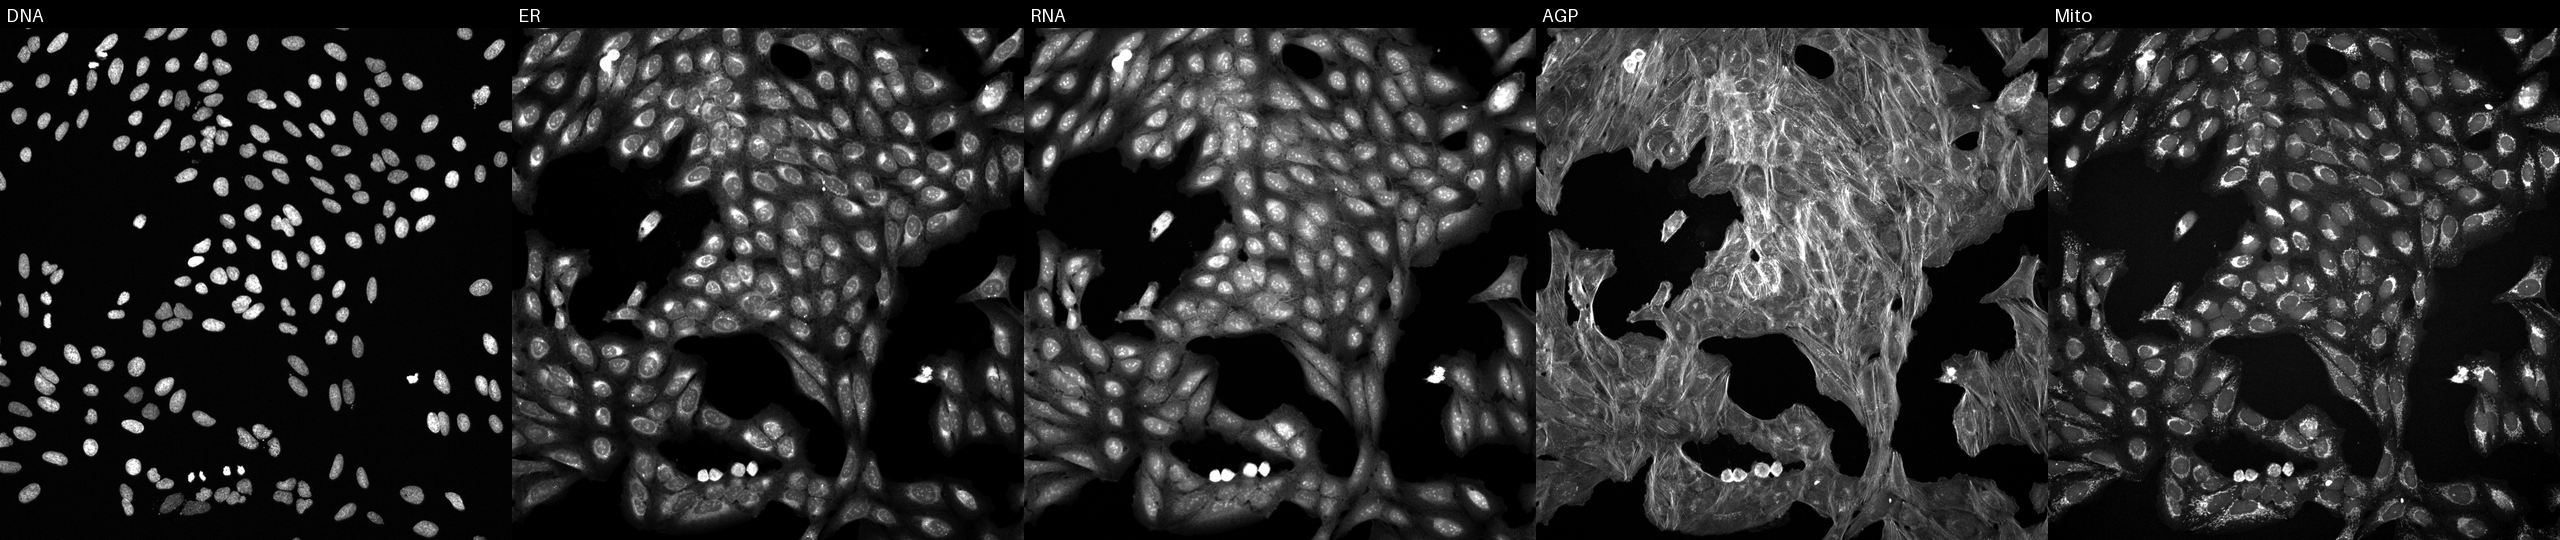
High-content fluorescence microscopy (Cell Painting). Cell line: U2OS. Perturbation: perturbed with a small-molecule compound. Channels (left→right): Hoechst 33342, concanavalin A, SYTO 14, phalloidin and WGA, MitoTracker.